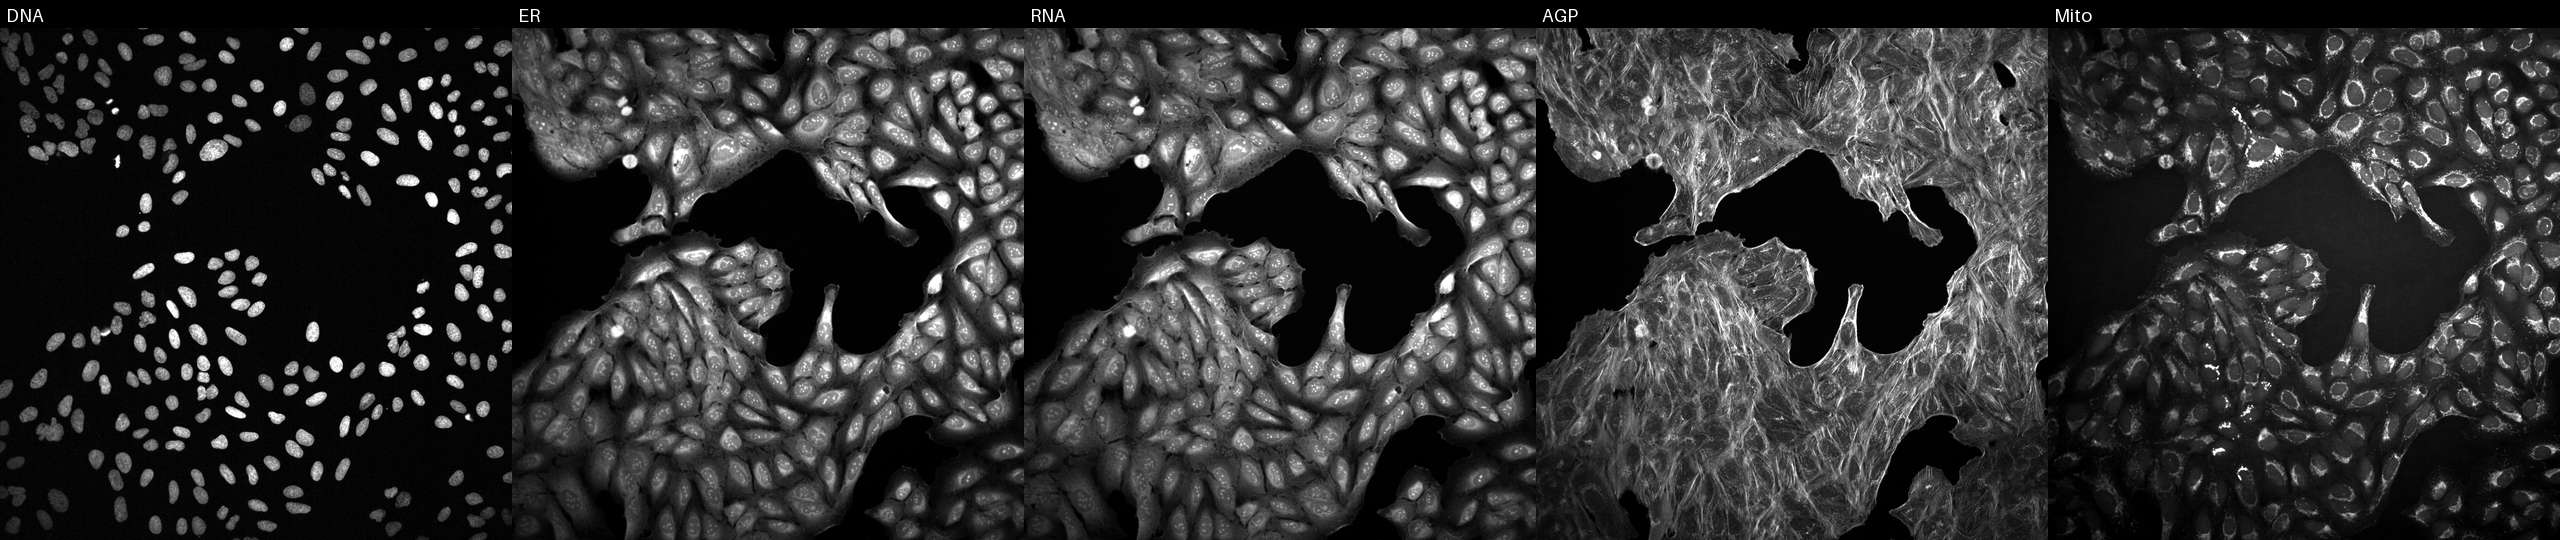
Channels (left→right): Hoechst 33342, concanavalin A, SYTO 14, phalloidin and WGA, MitoTracker. U2OS osteosarcoma cells exposed to DMSO alone as a negative control. Cell Painting assay, JUMP-CP dataset.